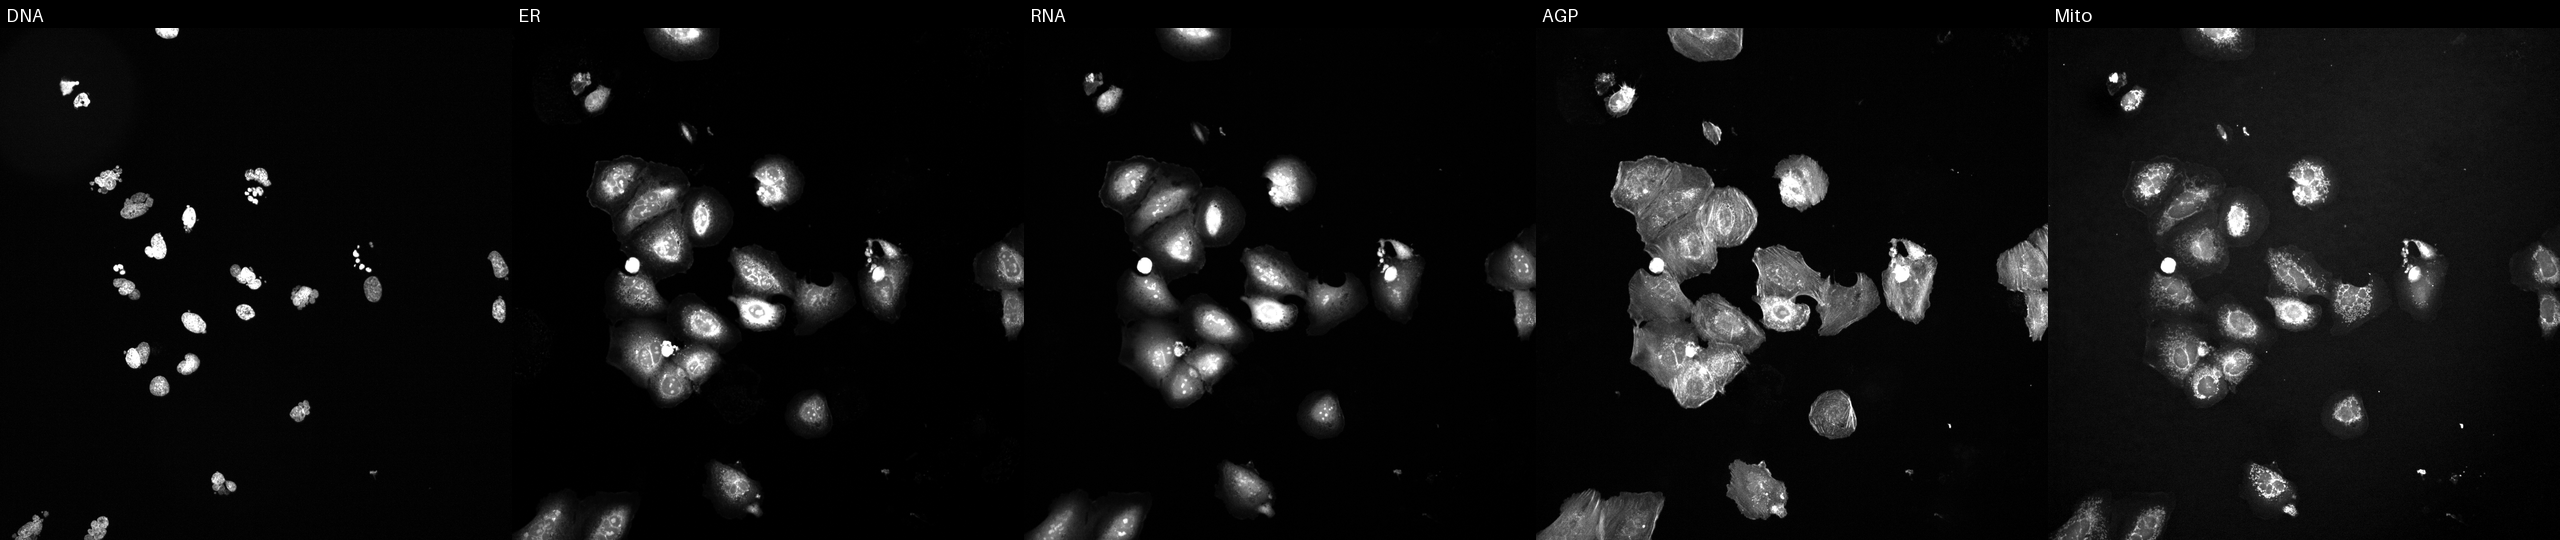
From left to right: Hoechst 33342, concanavalin A, SYTO 14, phalloidin and WGA, MitoTracker. U2OS osteosarcoma cells treated with a small-molecule compound (InChIKey XYPGSGNBGHTDOG-UHFFFAOYSA-N) (JUMP id JCP2022_106886). Cell Painting assay, JUMP-CP dataset.